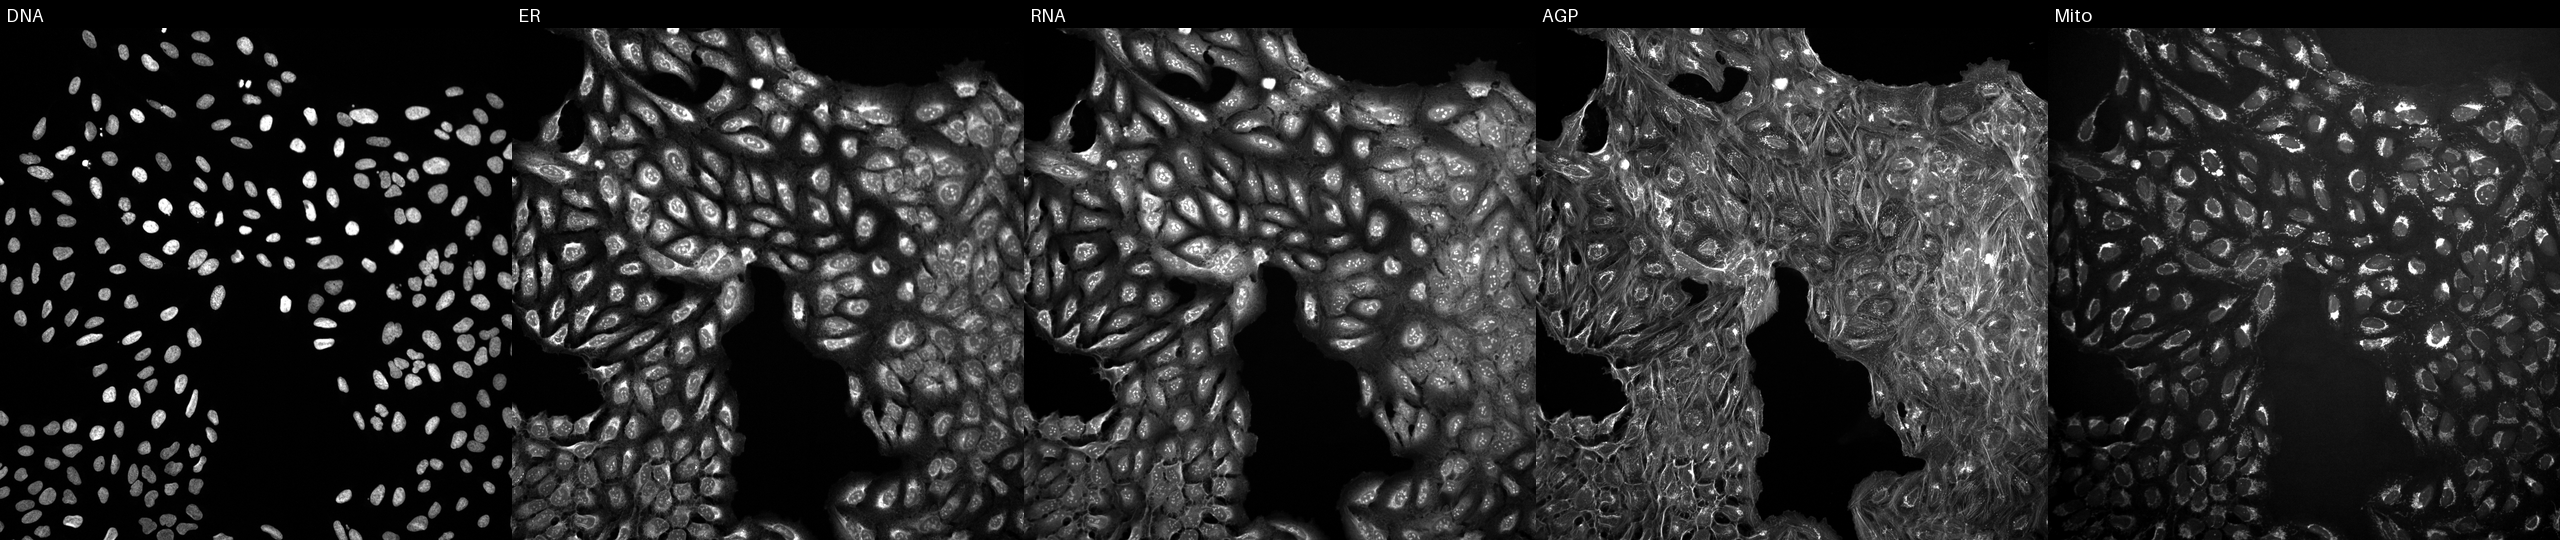
From left to right: Hoechst 33342, concanavalin A, SYTO 14, phalloidin and WGA, MitoTracker. U2OS osteosarcoma cells exposed to a small-molecule compound (InChIKey SGPKSXMNIFVMTE-UHFFFAOYSA-N) (JUMP id JCP2022_083075). Cell Painting assay, JUMP-CP dataset.